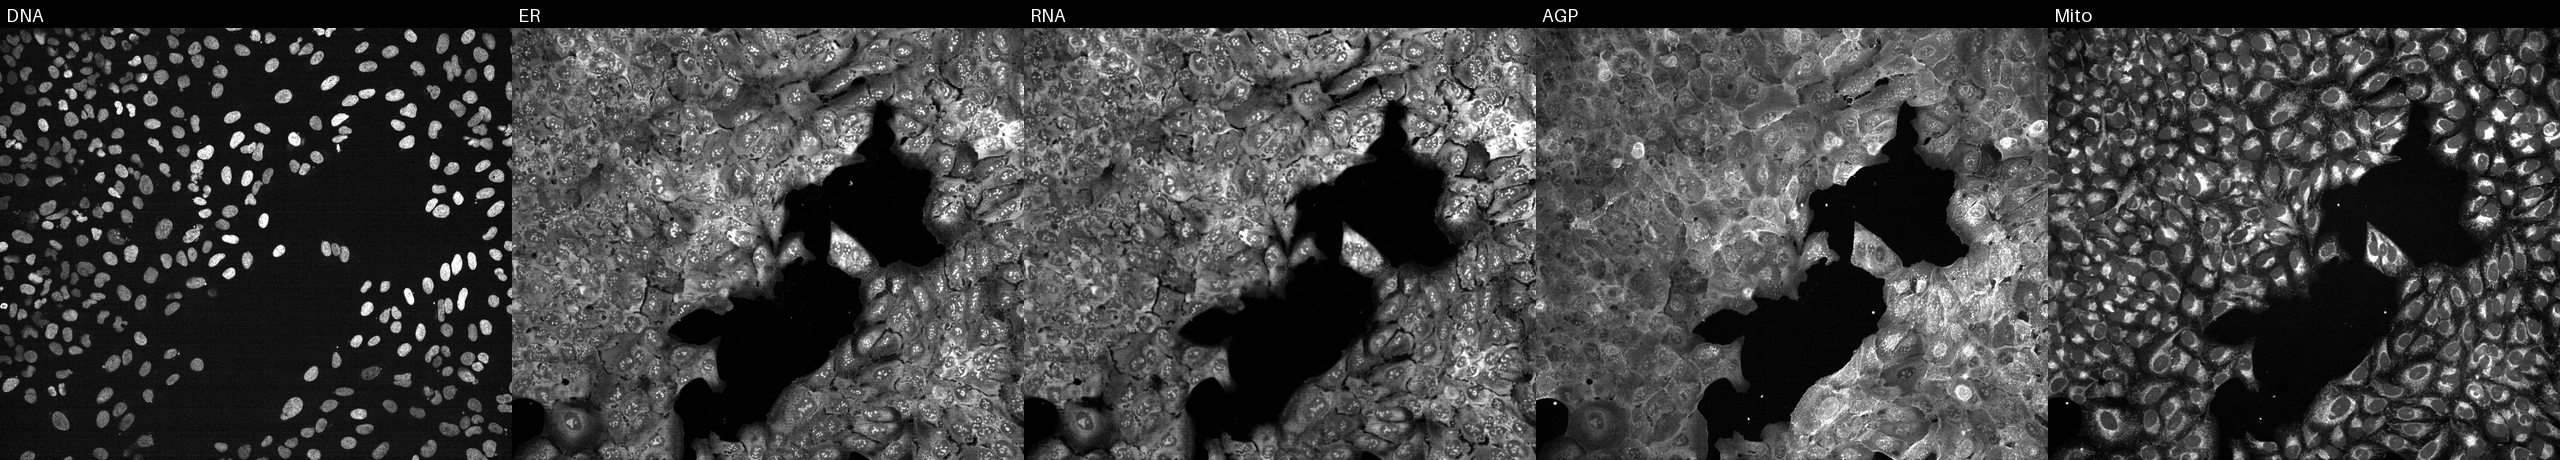
JUMP Cell Painting — CRISPR plate. U2OS cells with FGF3 knocked out by CRISPR. The five panels, left to right, show DNA (nuclei); ER (endoplasmic reticulum); RNA (nucleoli and cytoplasmic RNA); AGP (actin cytoskeleton, Golgi, and plasma membrane); Mito (mitochondria).